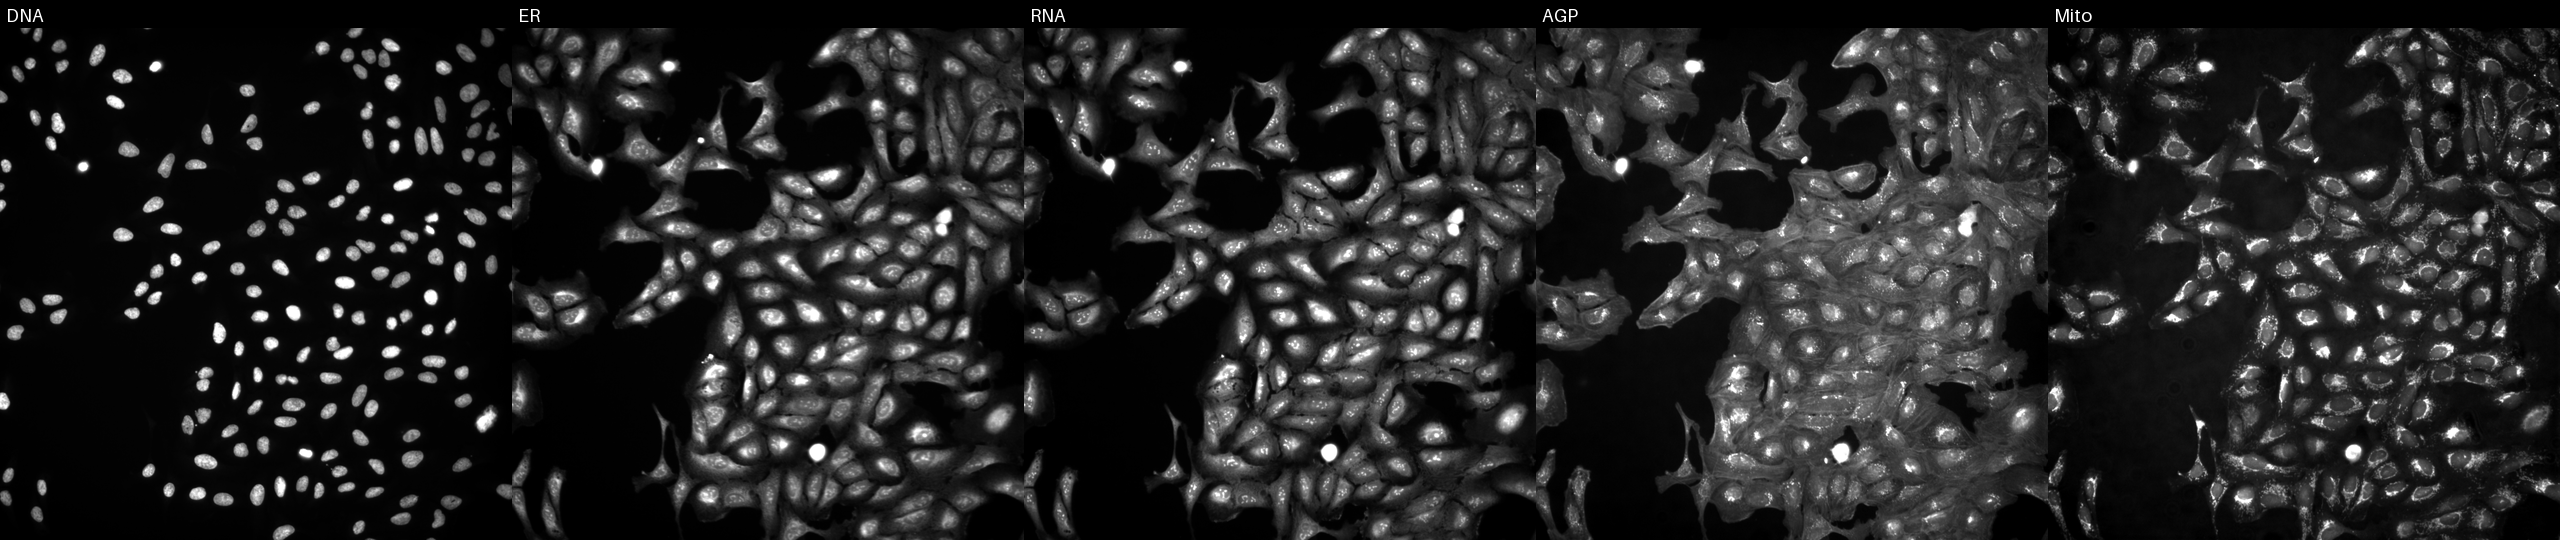
JUMP Cell Painting — ORF plate. U2OS cells untreated (empty-well control) (JUMP id JCP2022_999999). Channels (left→right): Hoechst 33342, concanavalin A, SYTO 14, phalloidin and WGA, MitoTracker. Source 4, plate BR00124793, well L13.